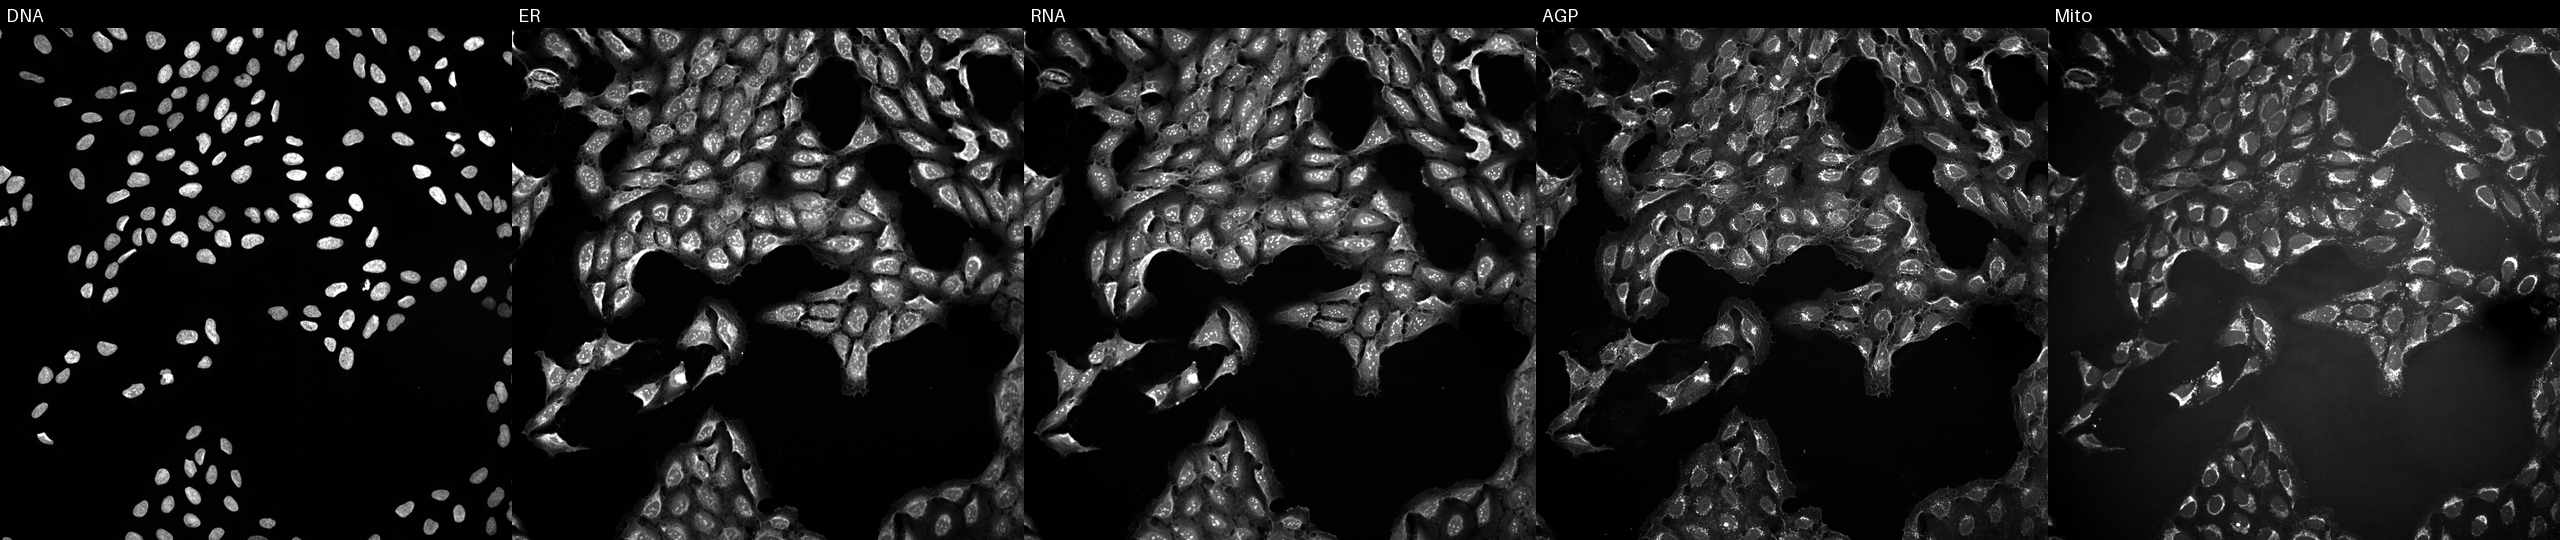
This image strip shows the five Cell Painting channels for a single field of U2OS cells treated with a small-molecule compound [SMILES: CC(=O)C1NC(=O)C(CCCCN)NC(=O)C(Cc2c[nH]c3ccccc23)NC(=O)C(Cc2ccccc2)NC(=O)C(NC(=O)C(N)Cc2ccccc2)CSSCC(C(=O)NC(CO)C(C)O)NC1O] (JUMP id JCP2022_039047). The five panels, left to right, show DNA (nuclei); ER (endoplasmic reticulum); RNA (nucleoli and cytoplasmic RNA); AGP (actin cytoskeleton, Golgi, and plasma membrane); Mito (mitochondria). Source 10, plate Dest210803-153958, well O10.